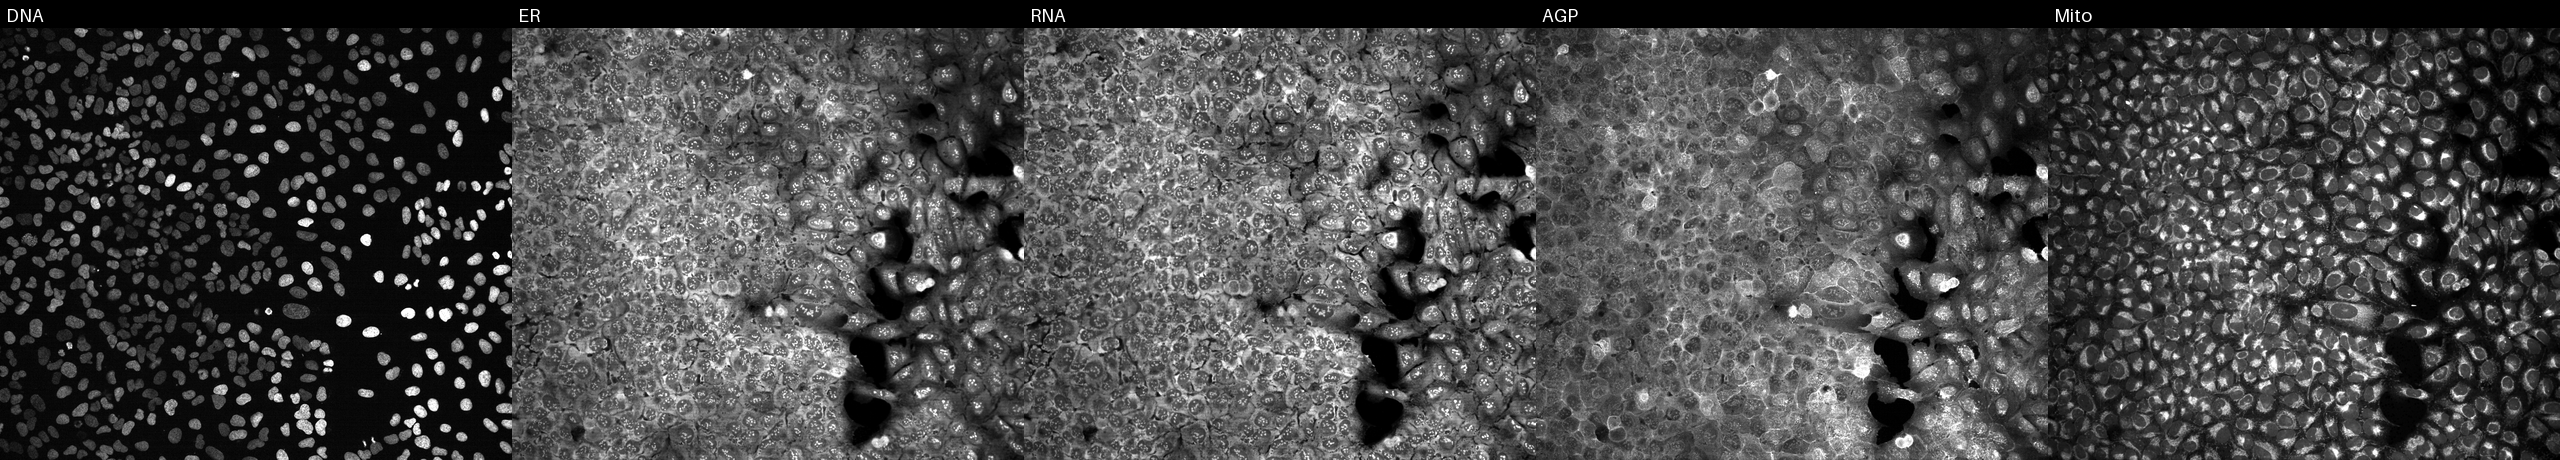
High-content fluorescence microscopy (Cell Painting). Cell line: U2OS. Perturbation: following CRISPR knockout of NTF4. Channels (left→right): Hoechst 33342, concanavalin A, SYTO 14, phalloidin and WGA, MitoTracker. Source 13, plate CP-CC9-R4-04, well C03.